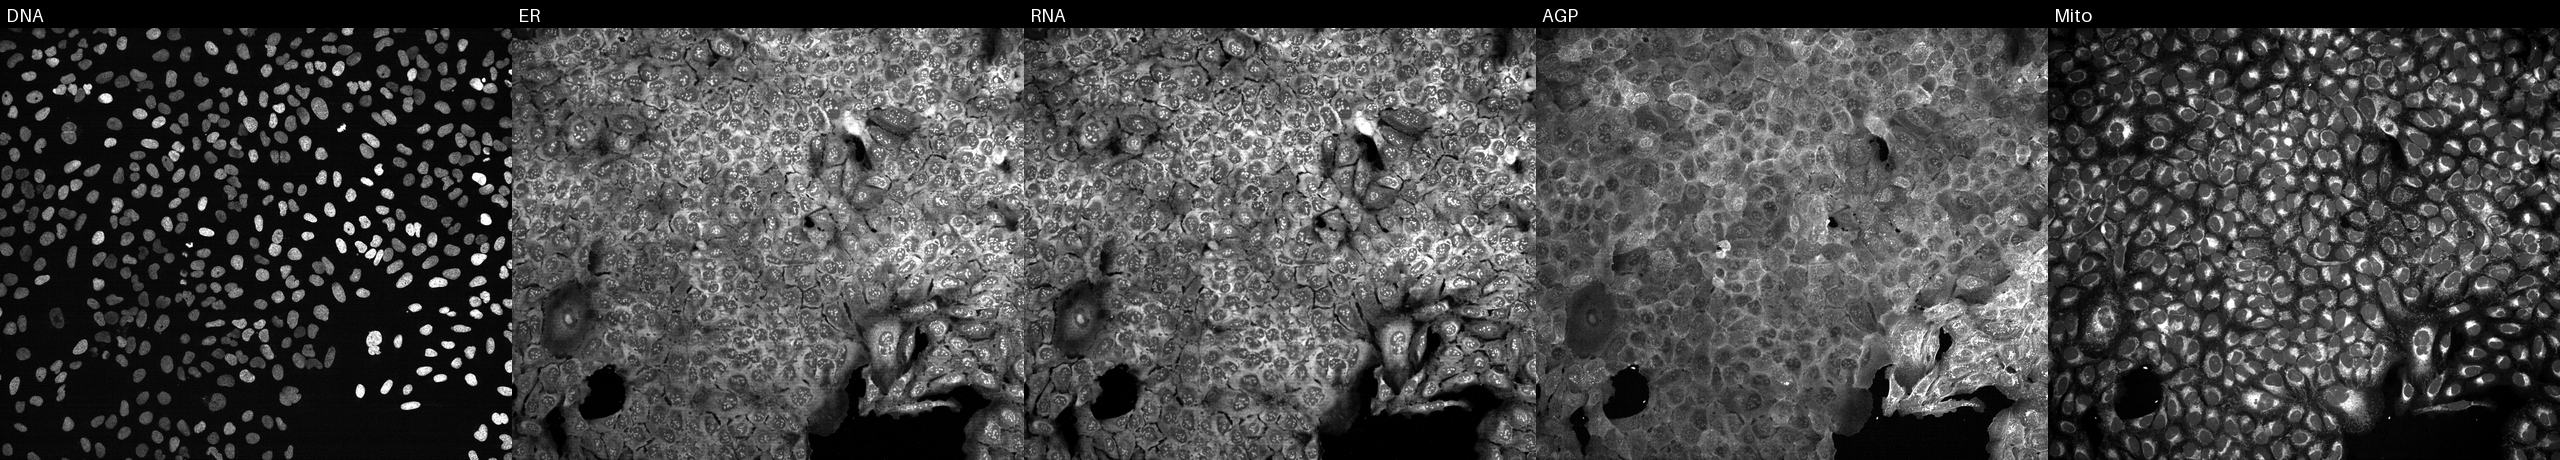
Five-channel Cell Painting image of U2OS cells with a non-targeting CRISPR guide (negative control). From left to right: Hoechst 33342, concanavalin A, SYTO 14, phalloidin and WGA, MitoTracker. Source 13, plate CP-CC9-R2-02, well G02.